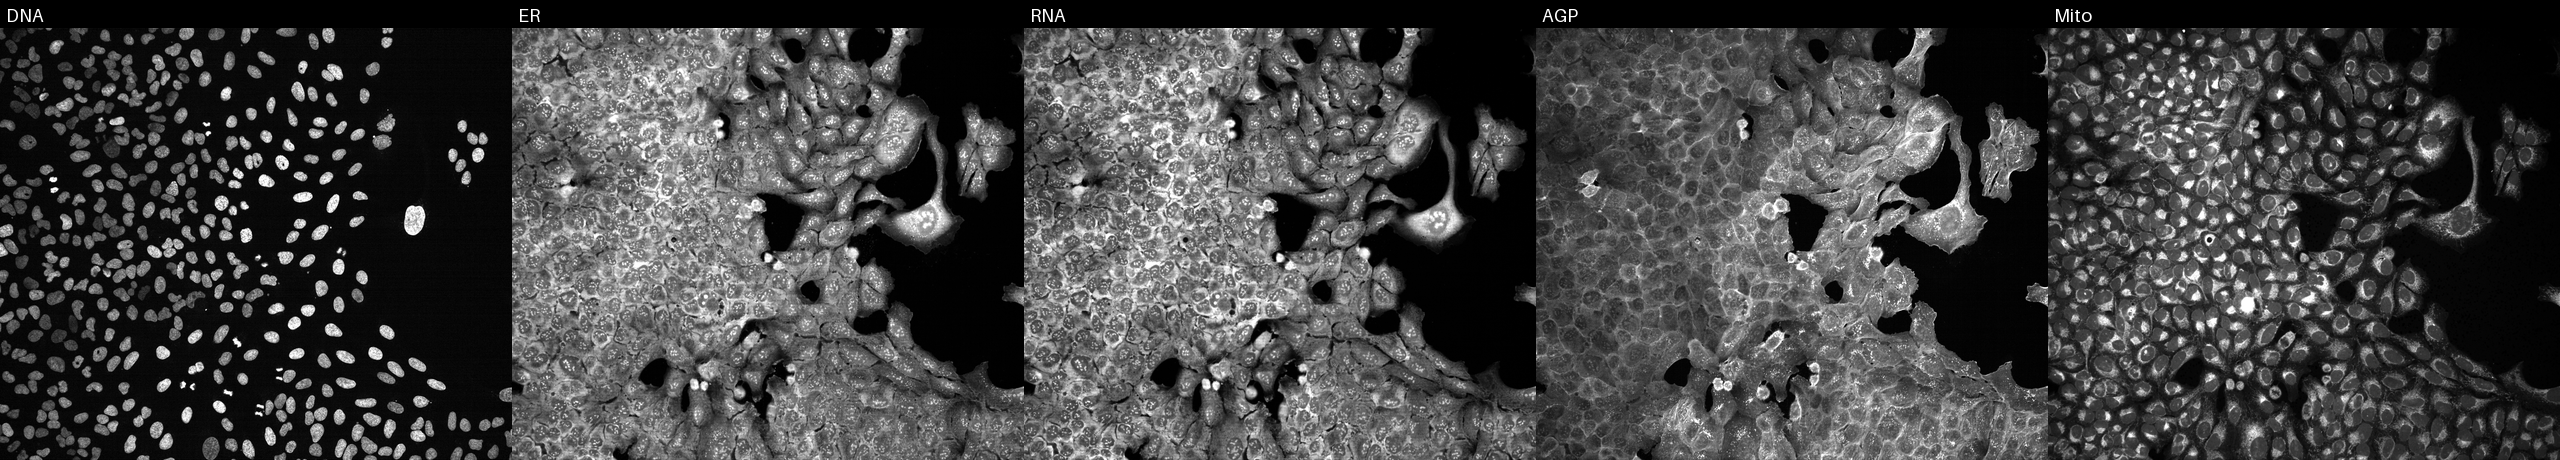
JUMP Cell Painting — CRISPR plate. U2OS cells CRISPR-edited to disrupt MMP26. Panels show, left to right, Hoechst 33342, concanavalin A, SYTO 14, phalloidin and WGA, MitoTracker. Source 13, plate CP-CC9-R6-19, well G20.